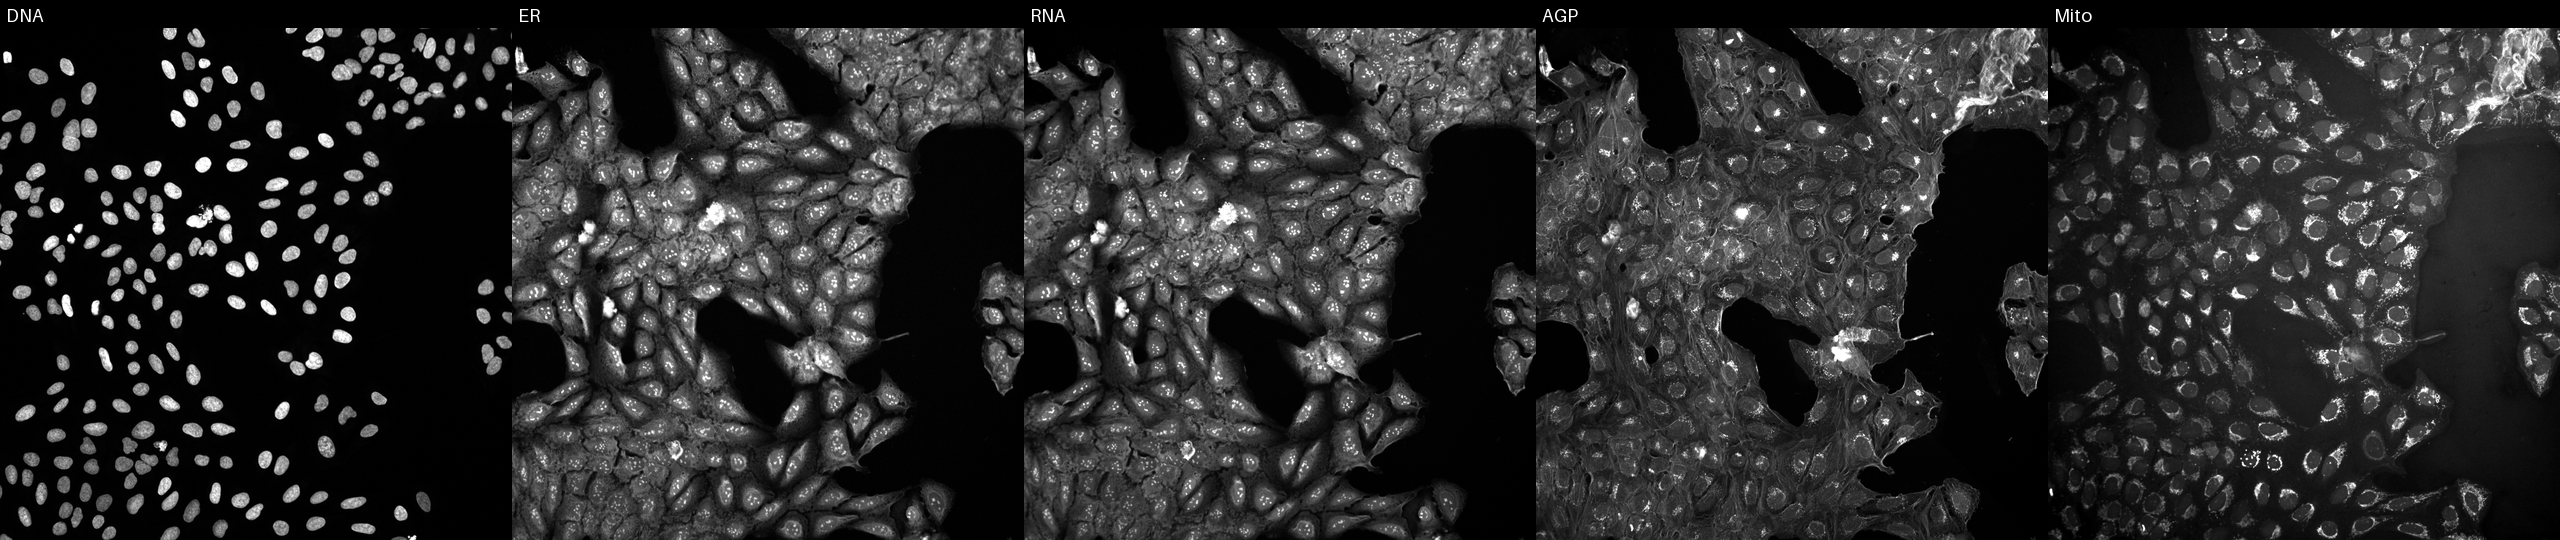
High-content fluorescence microscopy (Cell Painting). Cell line: U2OS. Perturbation: untreated (empty-well control). From left to right: DNA (nuclei); ER (endoplasmic reticulum); RNA (nucleoli and cytoplasmic RNA); AGP (actin cytoskeleton, Golgi, and plasma membrane); Mito (mitochondria). Source 10, plate Dest210531-152149, well P20.